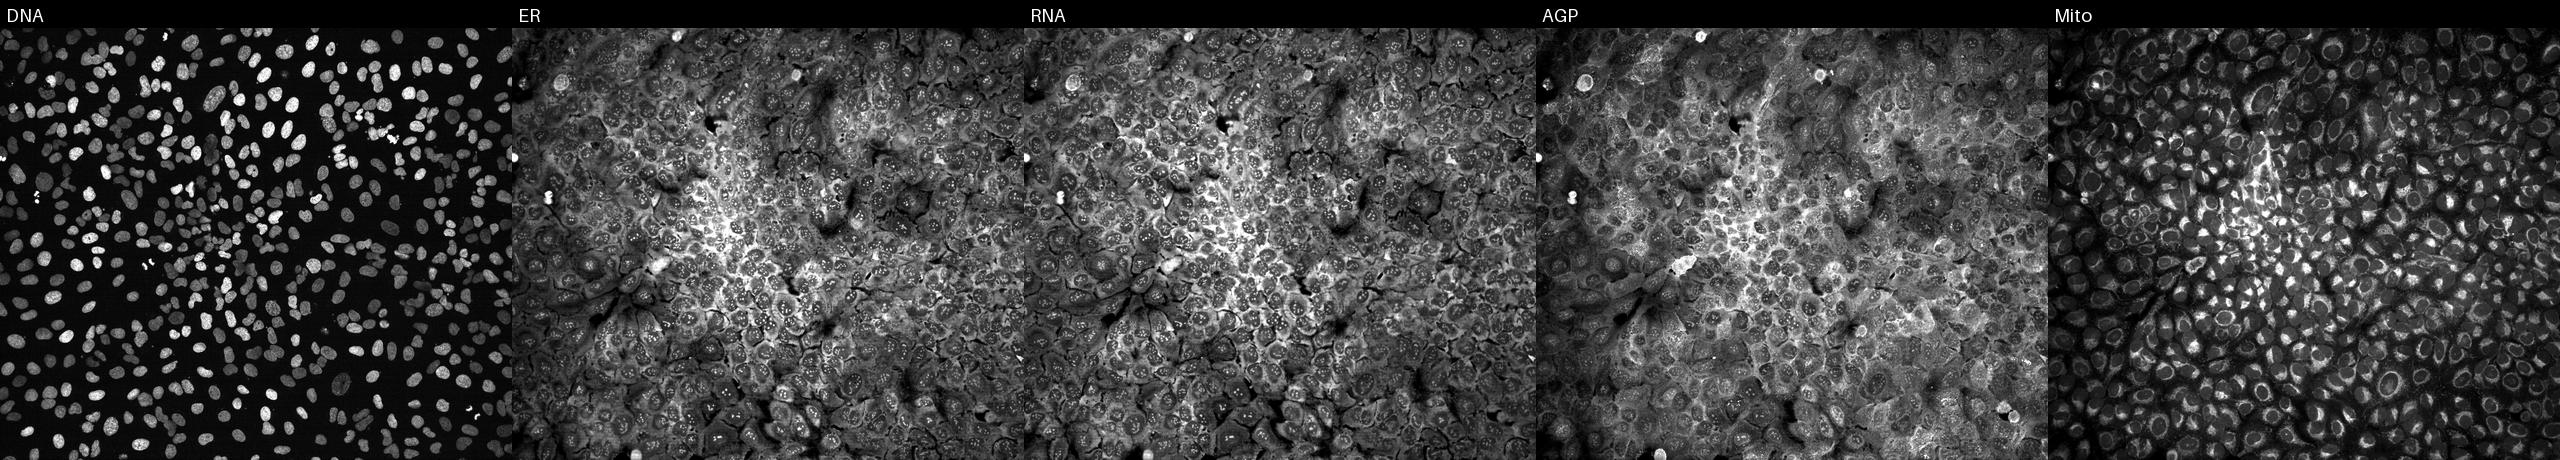
The five panels, left to right, show DNA (nuclei); ER (endoplasmic reticulum); RNA (nucleoli and cytoplasmic RNA); AGP (actin cytoskeleton, Golgi, and plasma membrane); Mito (mitochondria). U2OS osteosarcoma cells with KIF14 knocked out by CRISPR (JUMP id JCP2022_803661). Cell Painting assay, JUMP-CP dataset. Source 13, plate CP-CC9-R4-03, well K22.